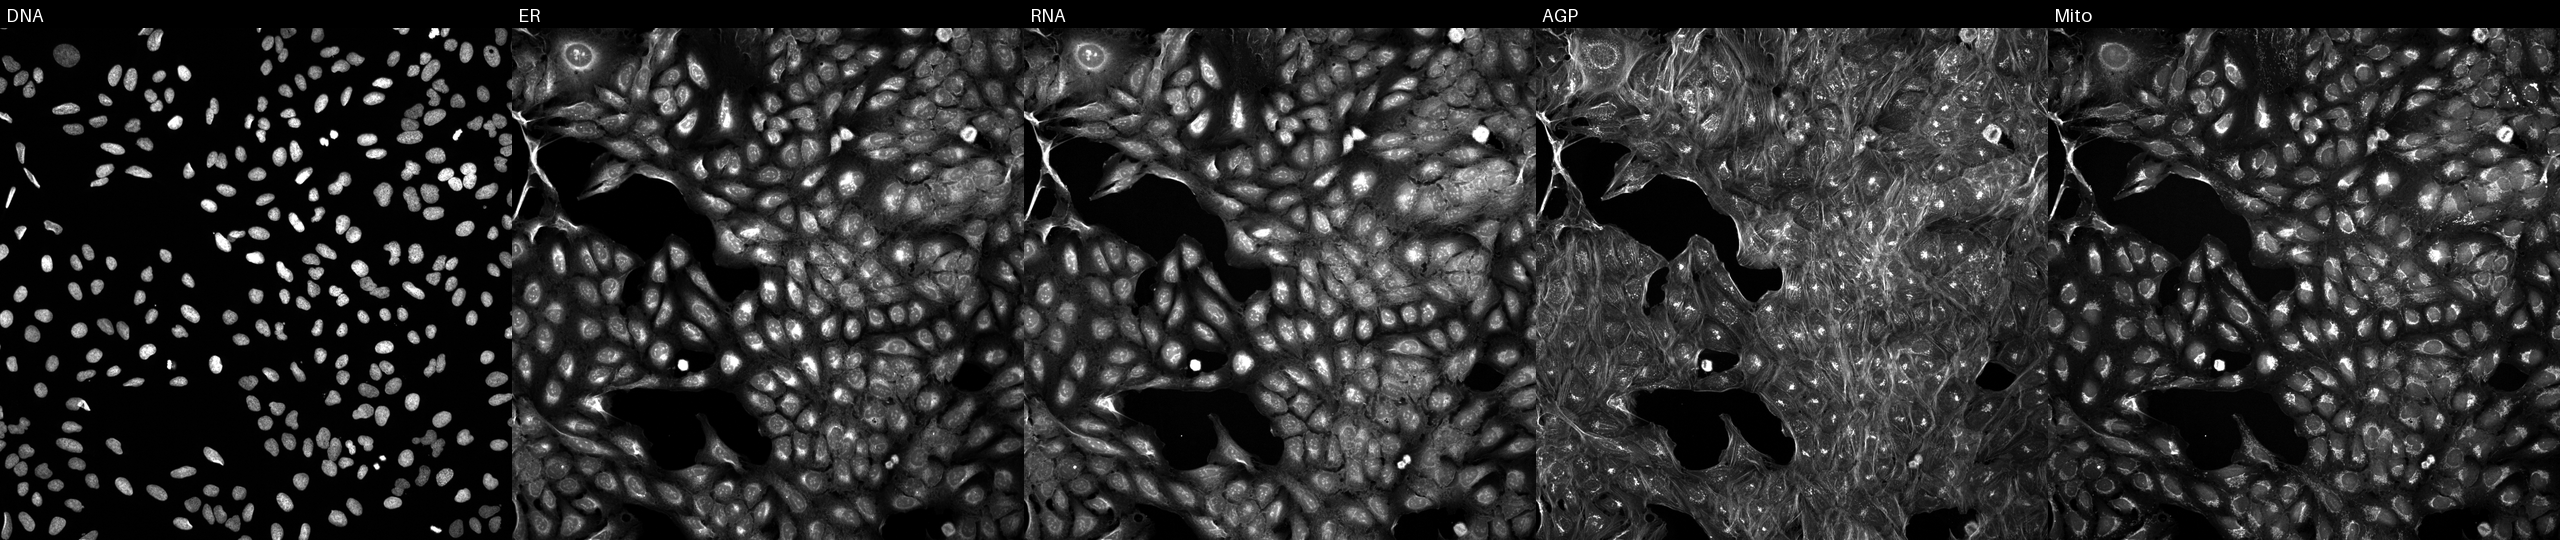
Five-channel Cell Painting image of U2OS cells exposed to a small-molecule compound (InChIKey IFIUFCJFLGCQPH-UHFFFAOYSA-N) (JUMP id JCP2022_034709). From left to right: DNA, ER, RNA, AGP, and Mito.